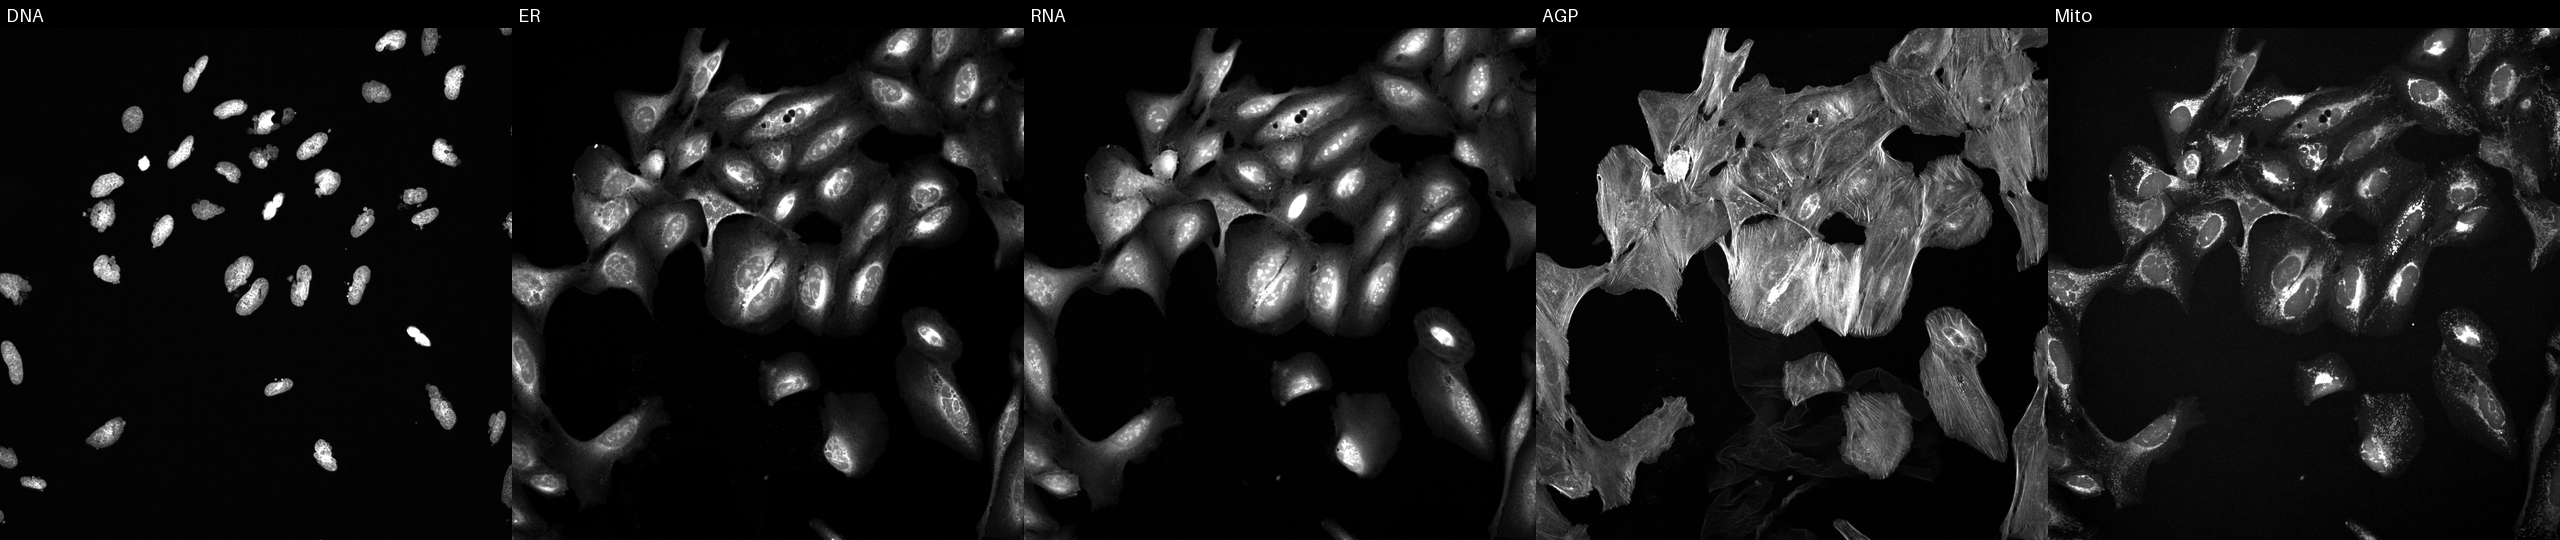
The five panels, left to right, show DNA, ER, RNA, AGP, and Mito. U2OS osteosarcoma cells exposed to a small-molecule compound. Cell Painting assay, JUMP-CP dataset.